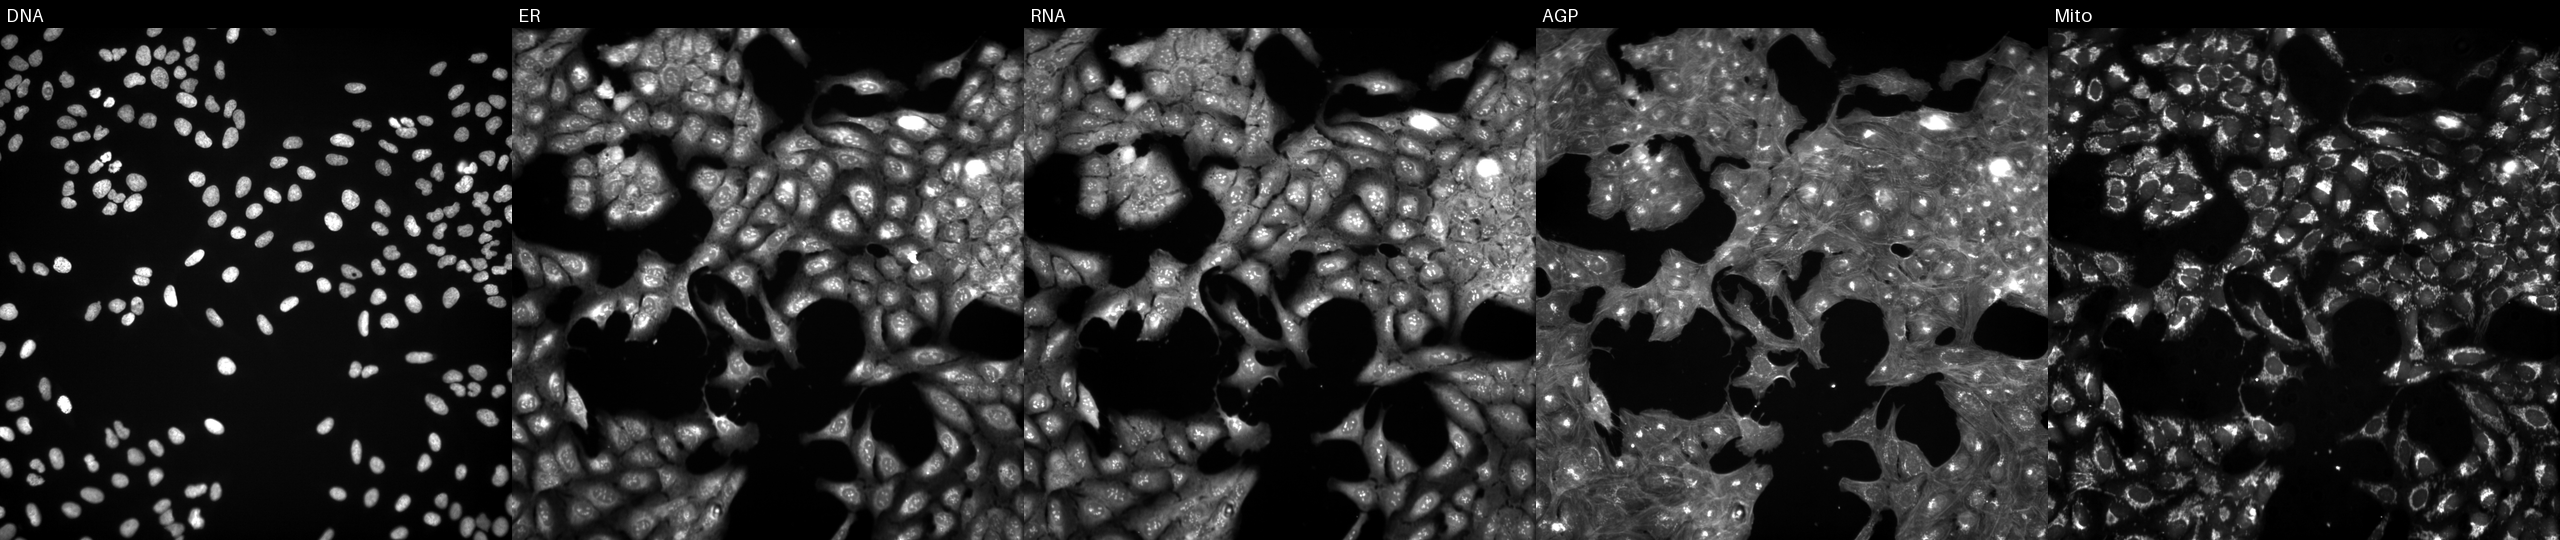
Panels show, left to right, DNA, ER, RNA, AGP, and Mito. U2OS osteosarcoma cells in an empty control well (no perturbation) (JUMP id JCP2022_999999). Cell Painting assay, JUMP-CP dataset.